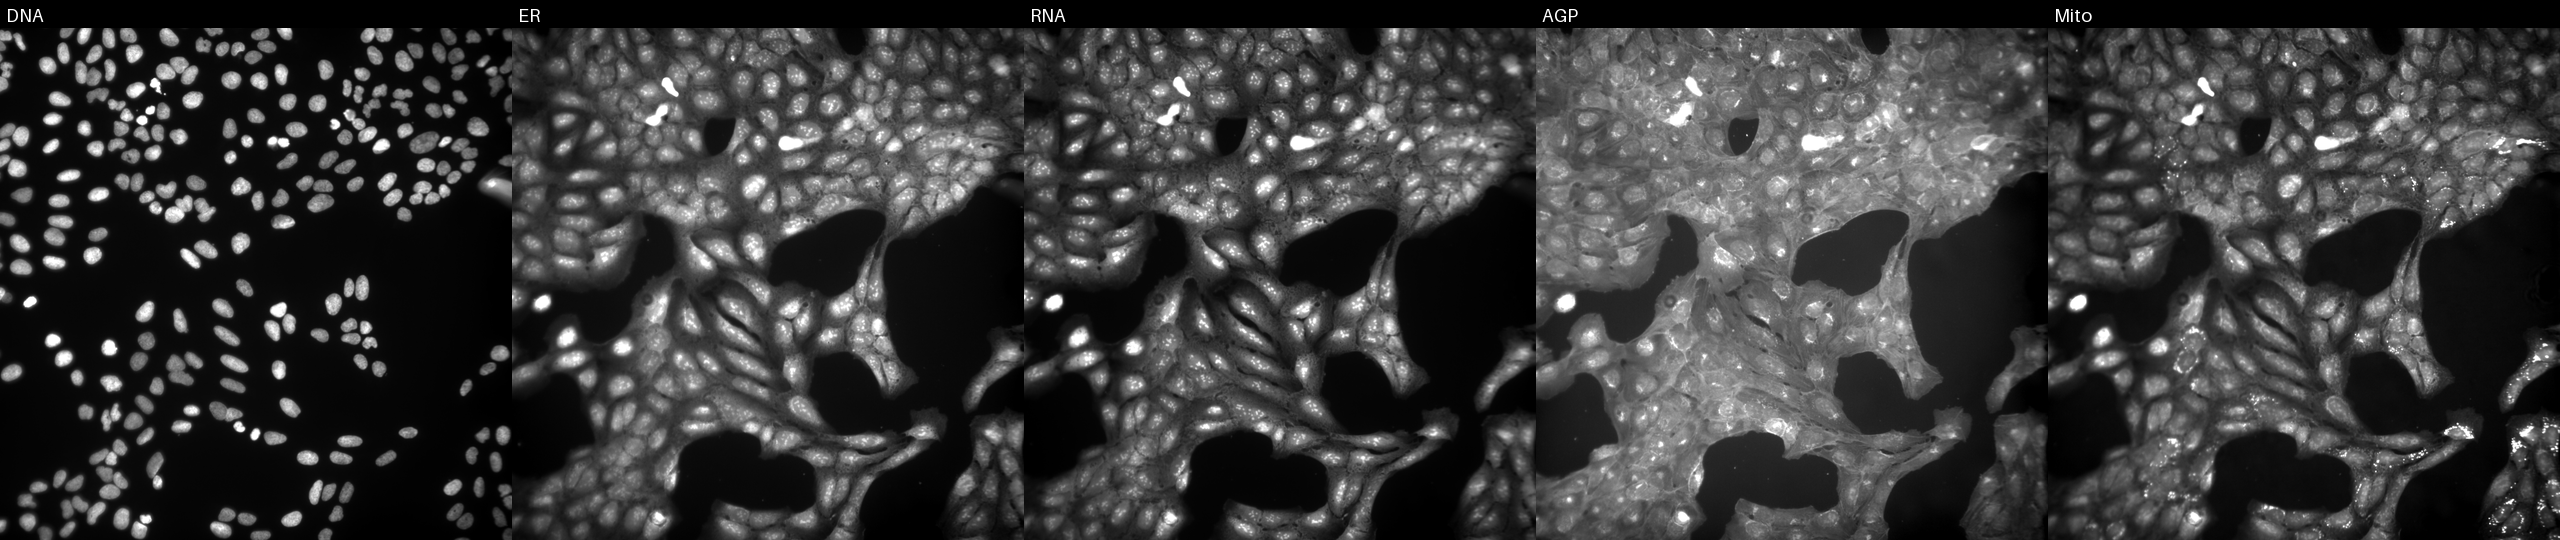
U2OS cells, Cell Painting assay, treated with a small-molecule compound (InChIKey JITWTEFQSDRTGA-UHFFFAOYSA-N). From left to right: DNA, ER, RNA, AGP, and Mito. Each panel is percentile-stretched 16-bit fluorescence. Source 9, plate GR00003382, well B44.